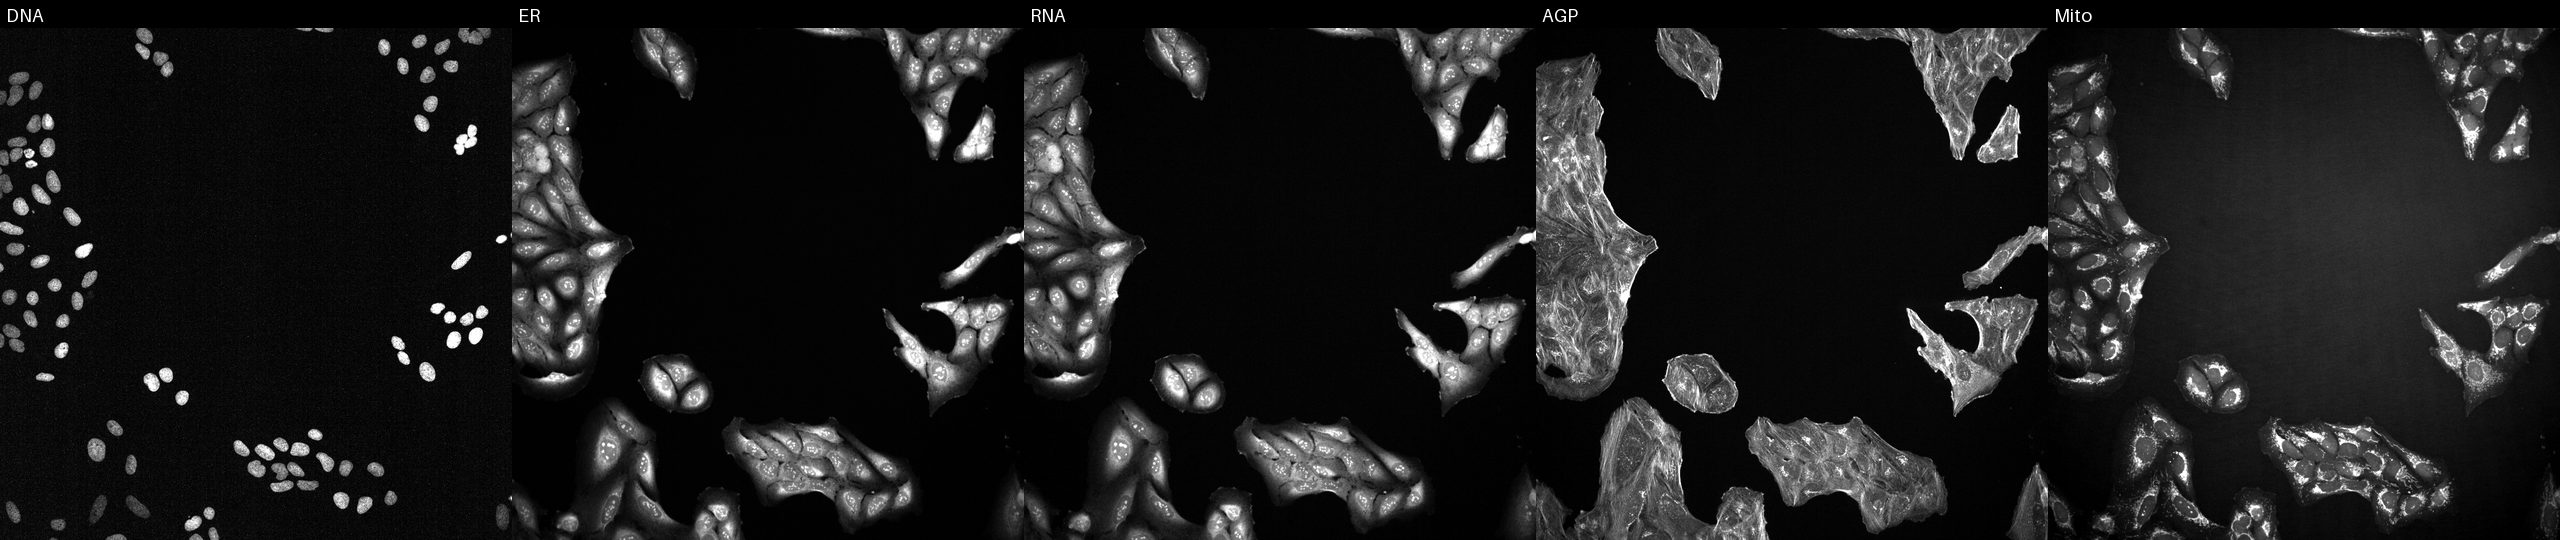
From left to right: DNA (nuclei); ER (endoplasmic reticulum); RNA (nucleoli and cytoplasmic RNA); AGP (actin cytoskeleton, Golgi, and plasma membrane); Mito (mitochondria). U2OS osteosarcoma cells treated with a small-molecule compound (InChIKey JZFPYUNJRRFVQU-UHFFFAOYSA-N). Cell Painting assay, JUMP-CP dataset. Source 2, plate 1053599503, well P22.